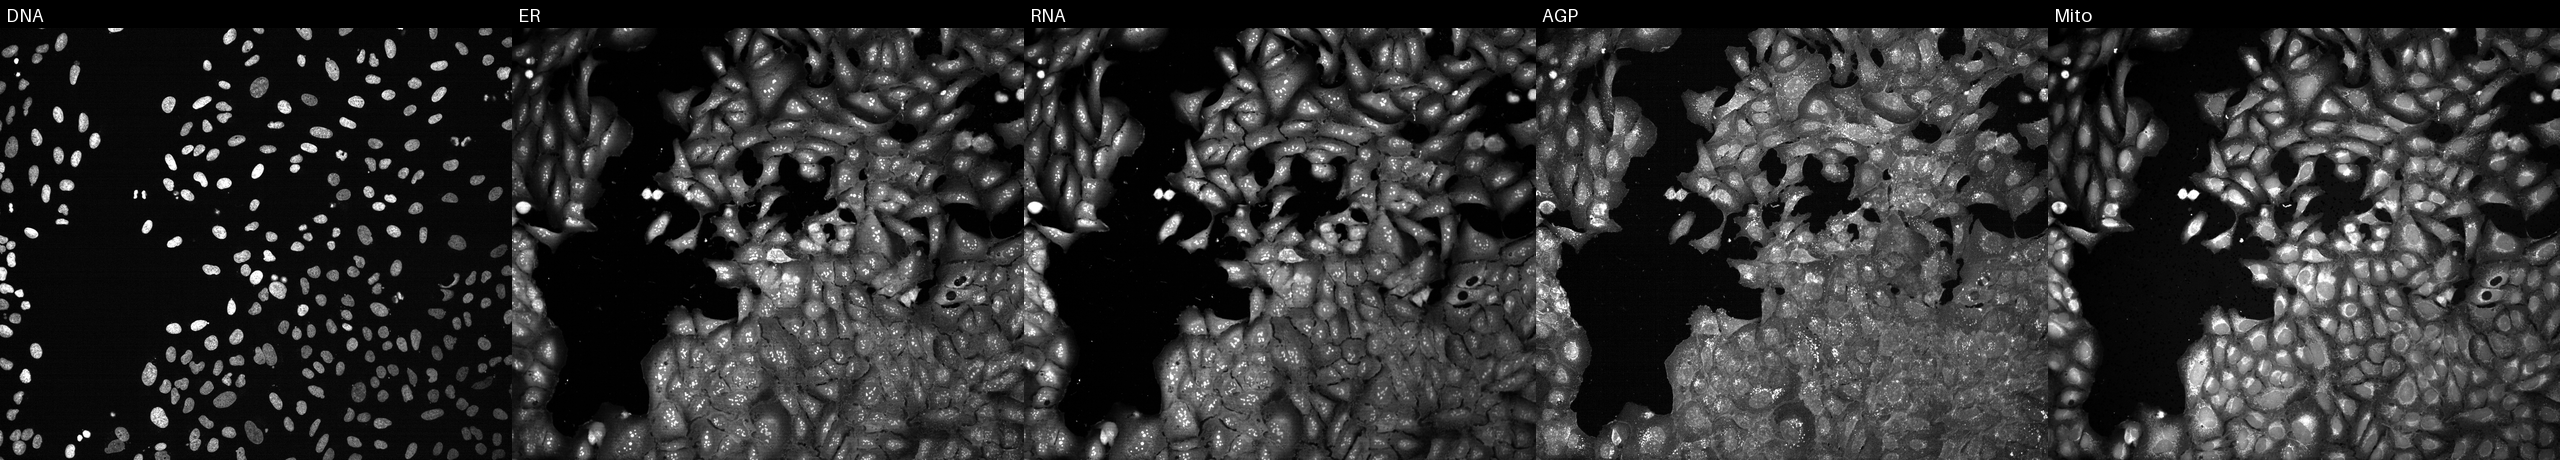
Five-channel Cell Painting image of U2OS cells CRISPR-edited to disrupt CD5L (JUMP id JCP2022_801161). Channels (left→right): DNA, ER, RNA, AGP, and Mito.